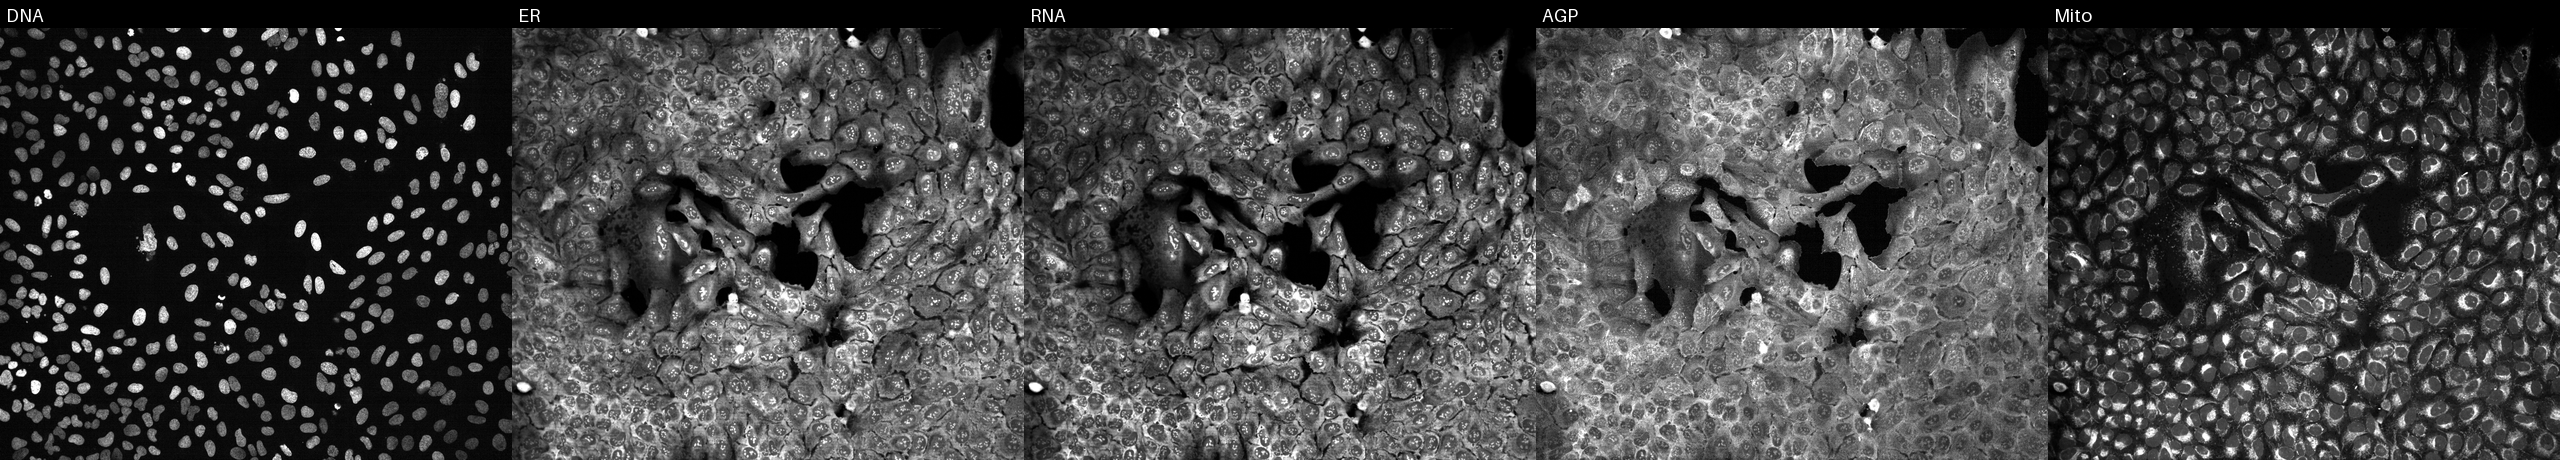
Panels show, left to right, Hoechst 33342, concanavalin A, SYTO 14, phalloidin and WGA, MitoTracker. U2OS osteosarcoma cells following CRISPR knockout of MPP6 (JUMP id JCP2022_804257). Cell Painting assay, JUMP-CP dataset.